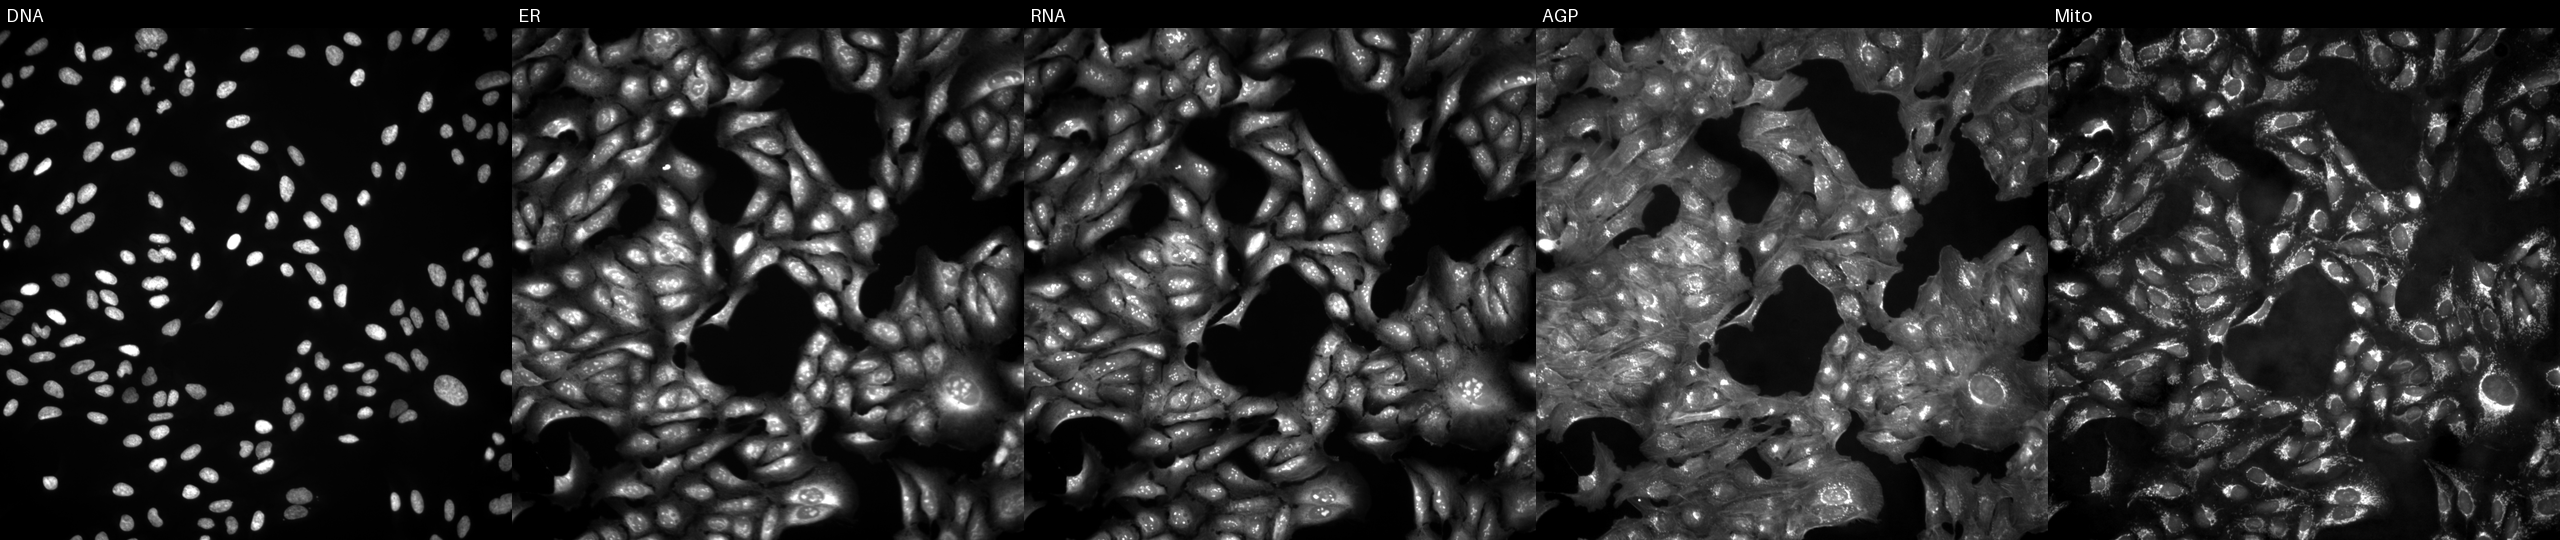
U2OS cells, Cell Painting assay, untreated (empty-well control). The five panels, left to right, show DNA, ER, RNA, AGP, and Mito. Each panel is percentile-stretched 16-bit fluorescence.